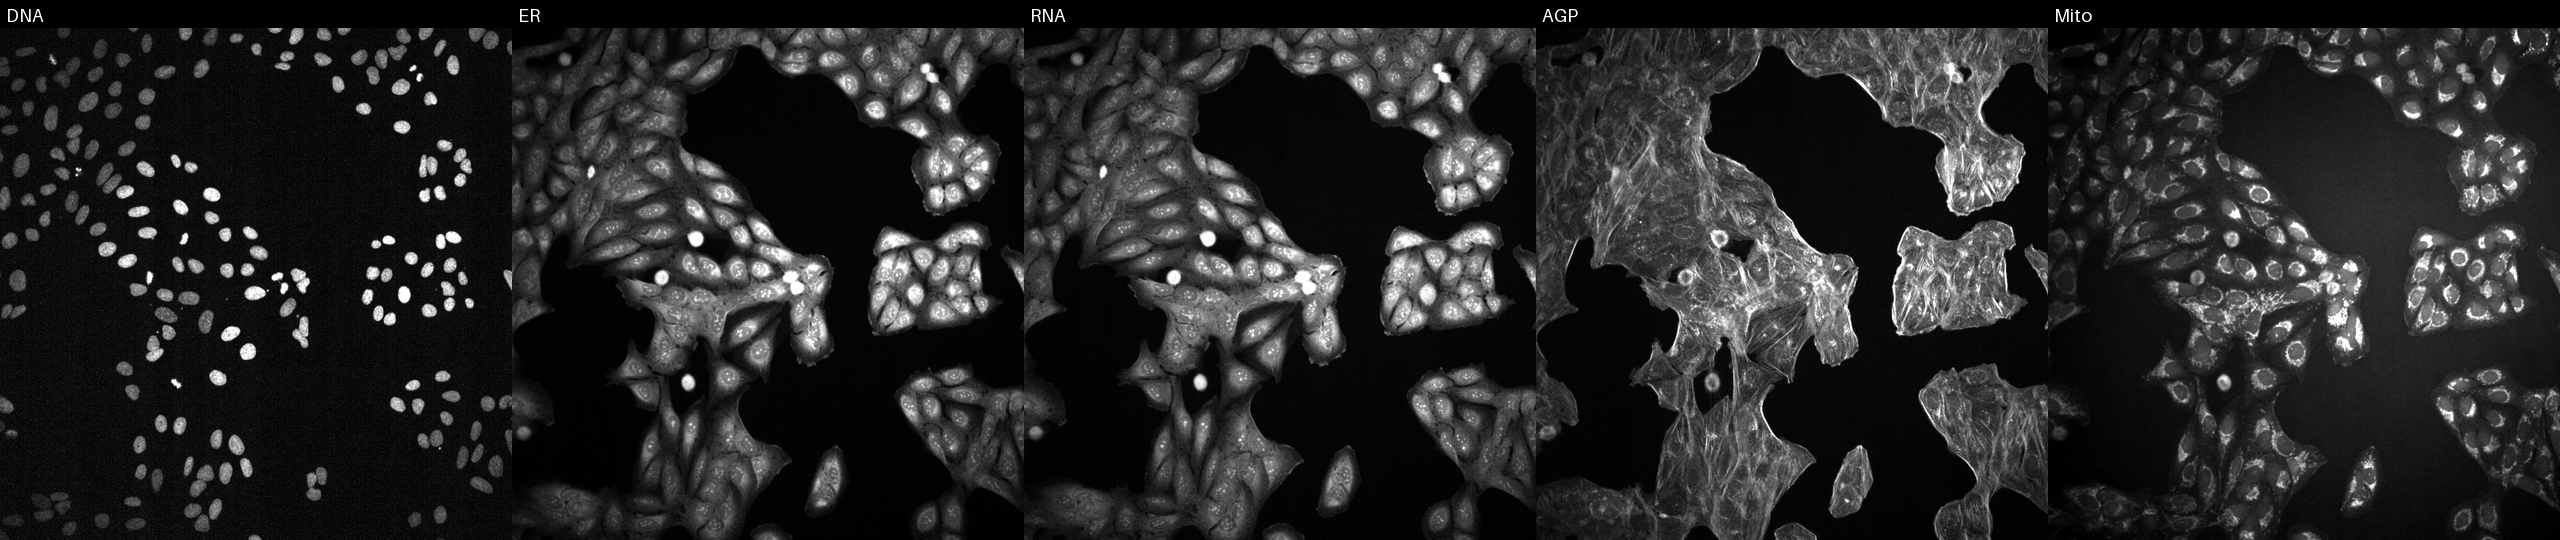
Five-channel Cell Painting image of U2OS cells treated with a small-molecule compound (InChIKey RATZLMXRALDSJW-UHFFFAOYSA-N). Panels show, left to right, DNA (nuclei); ER (endoplasmic reticulum); RNA (nucleoli and cytoplasmic RNA); AGP (actin cytoskeleton, Golgi, and plasma membrane); Mito (mitochondria). Source 2, plate 1053599503, well P06.